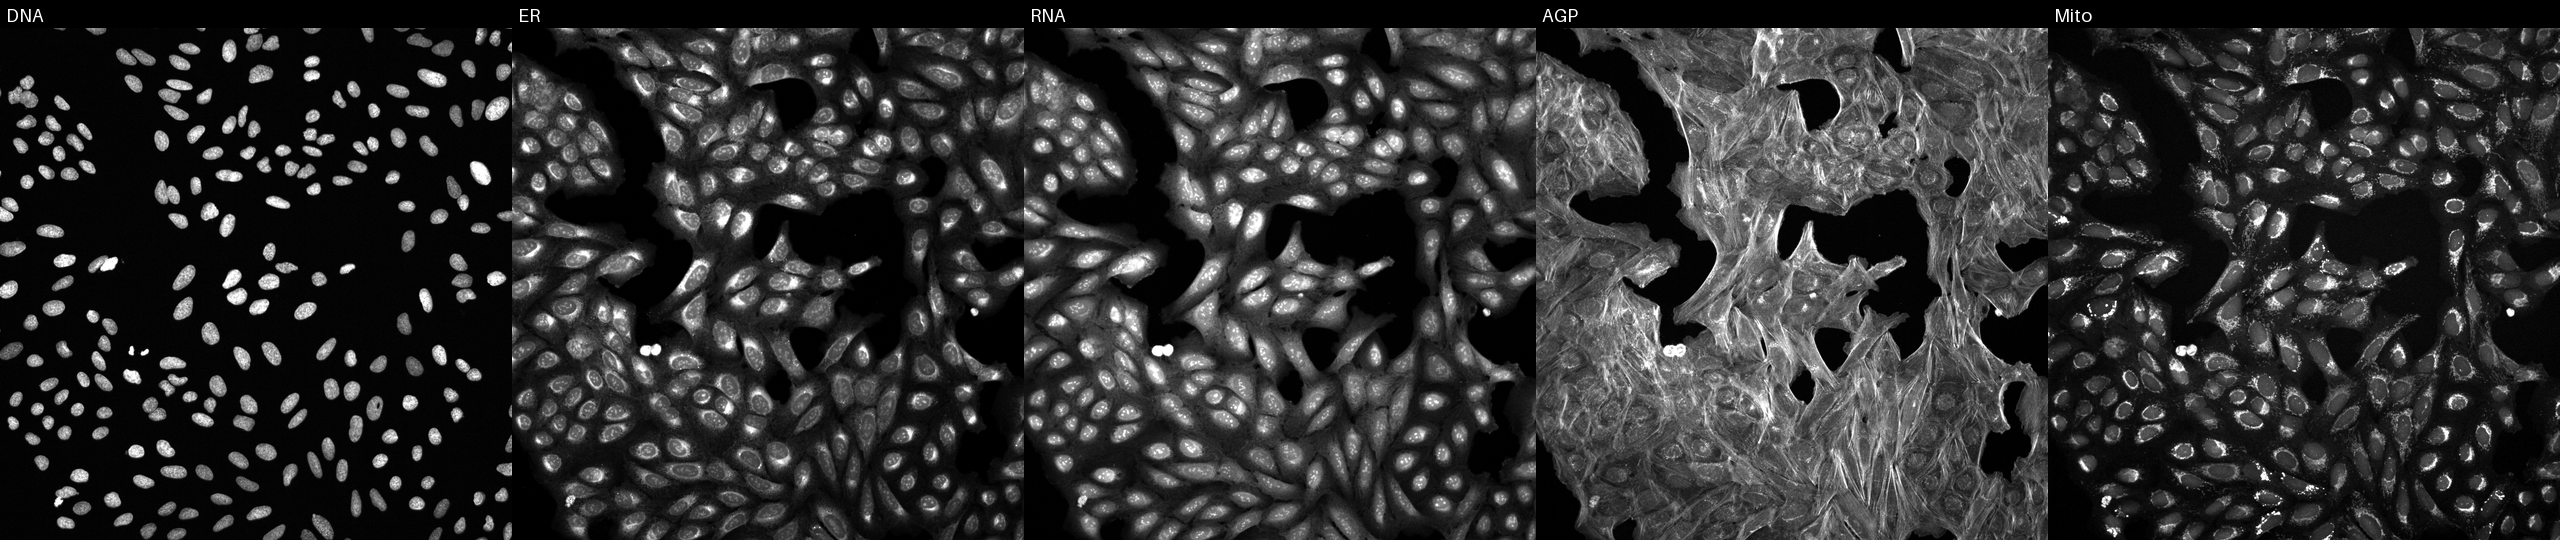
JUMP Cell Painting — COMPOUND plate. U2OS cells treated with a small-molecule compound. Panels show, left to right, DNA, ER, RNA, AGP, and Mito.